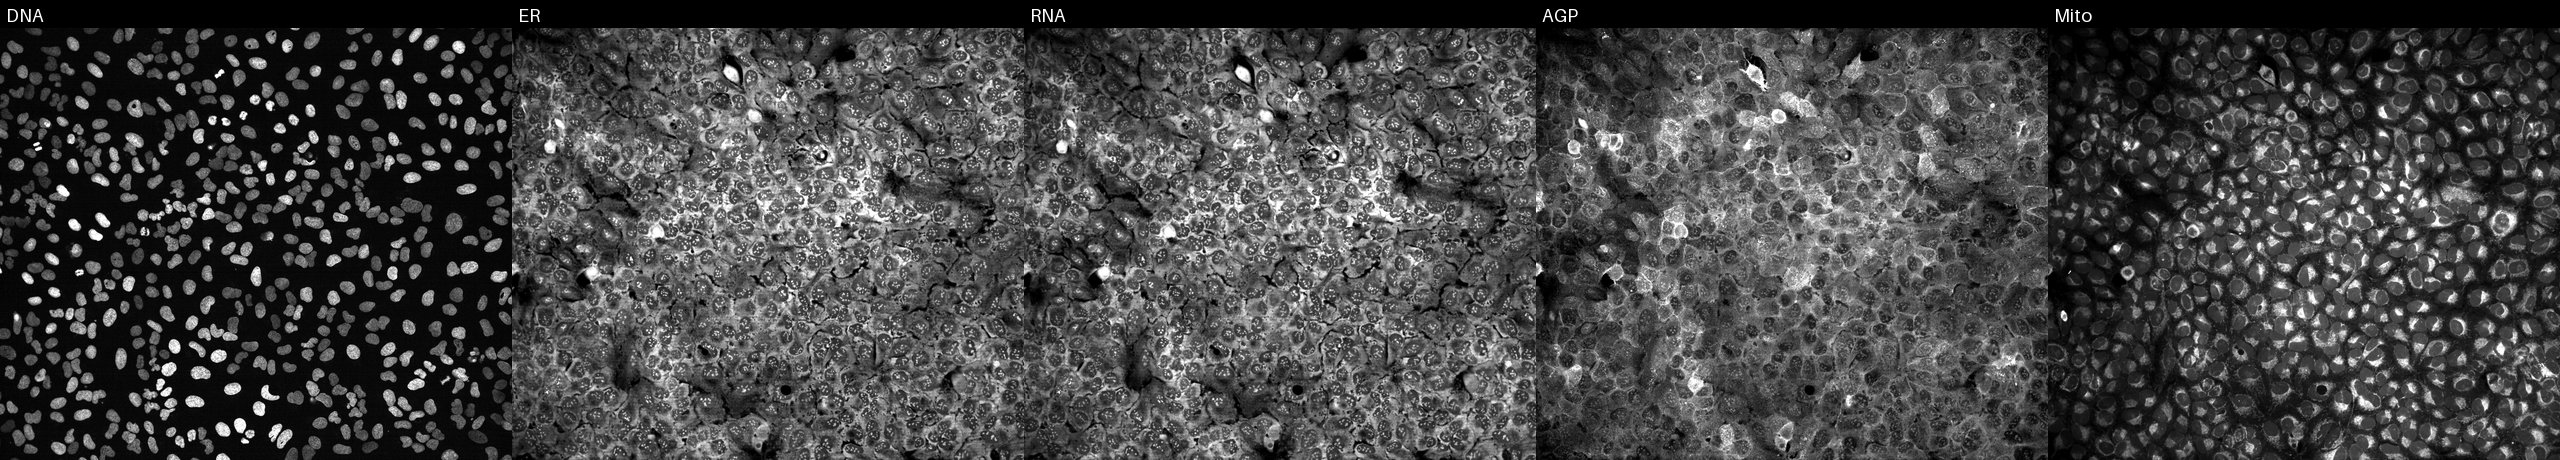
Five-channel Cell Painting image of U2OS cells following CRISPR knockout of BMP2. Channels (left→right): DNA (nuclei); ER (endoplasmic reticulum); RNA (nucleoli and cytoplasmic RNA); AGP (actin cytoskeleton, Golgi, and plasma membrane); Mito (mitochondria). Source 13, plate CP-CC9-R2-02, well H15.